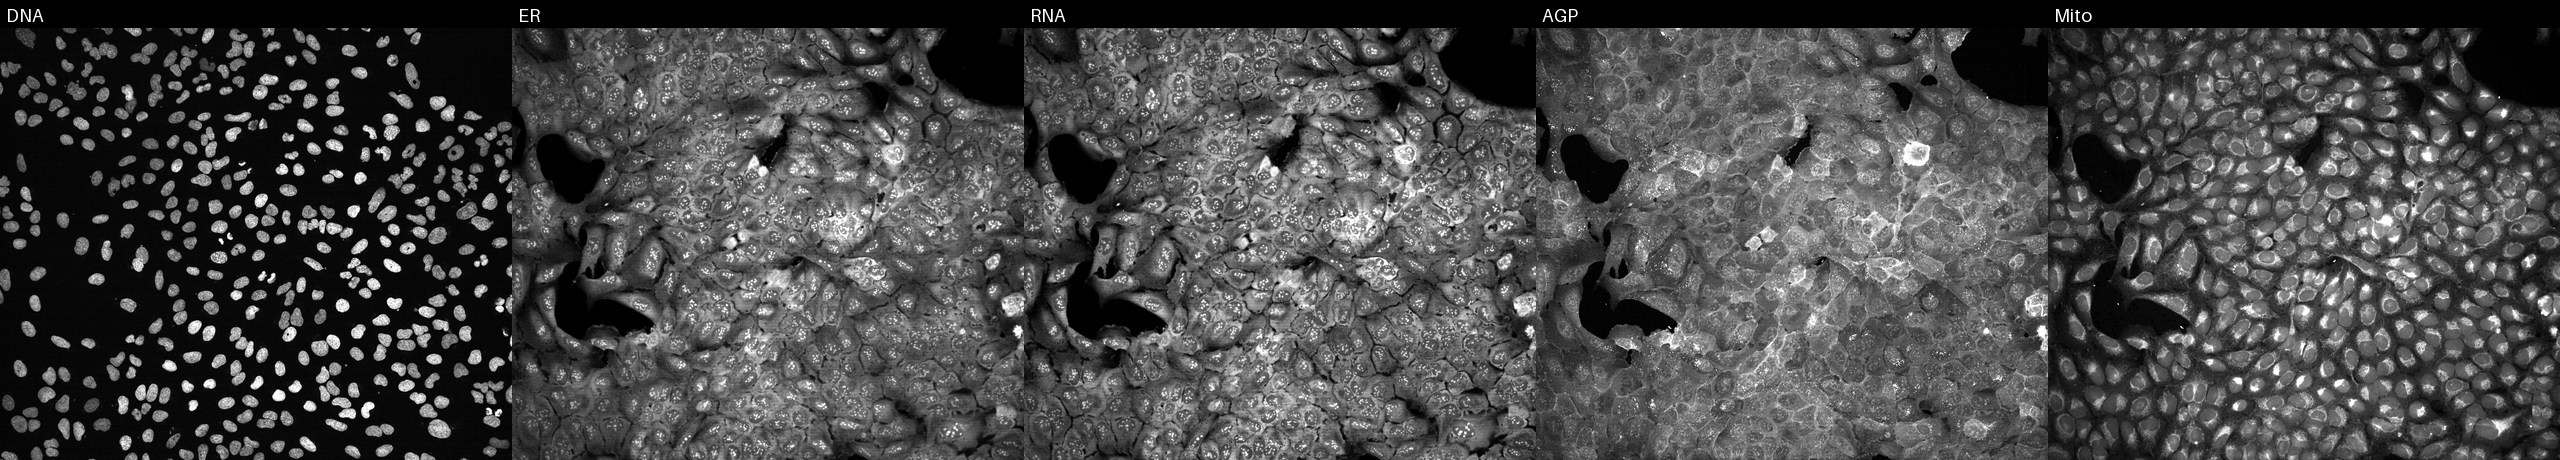
Five-channel Cell Painting image of U2OS cells following CRISPR knockout of SLC23A1 (JUMP id JCP2022_806431). From left to right: DNA, ER, RNA, AGP, and Mito.